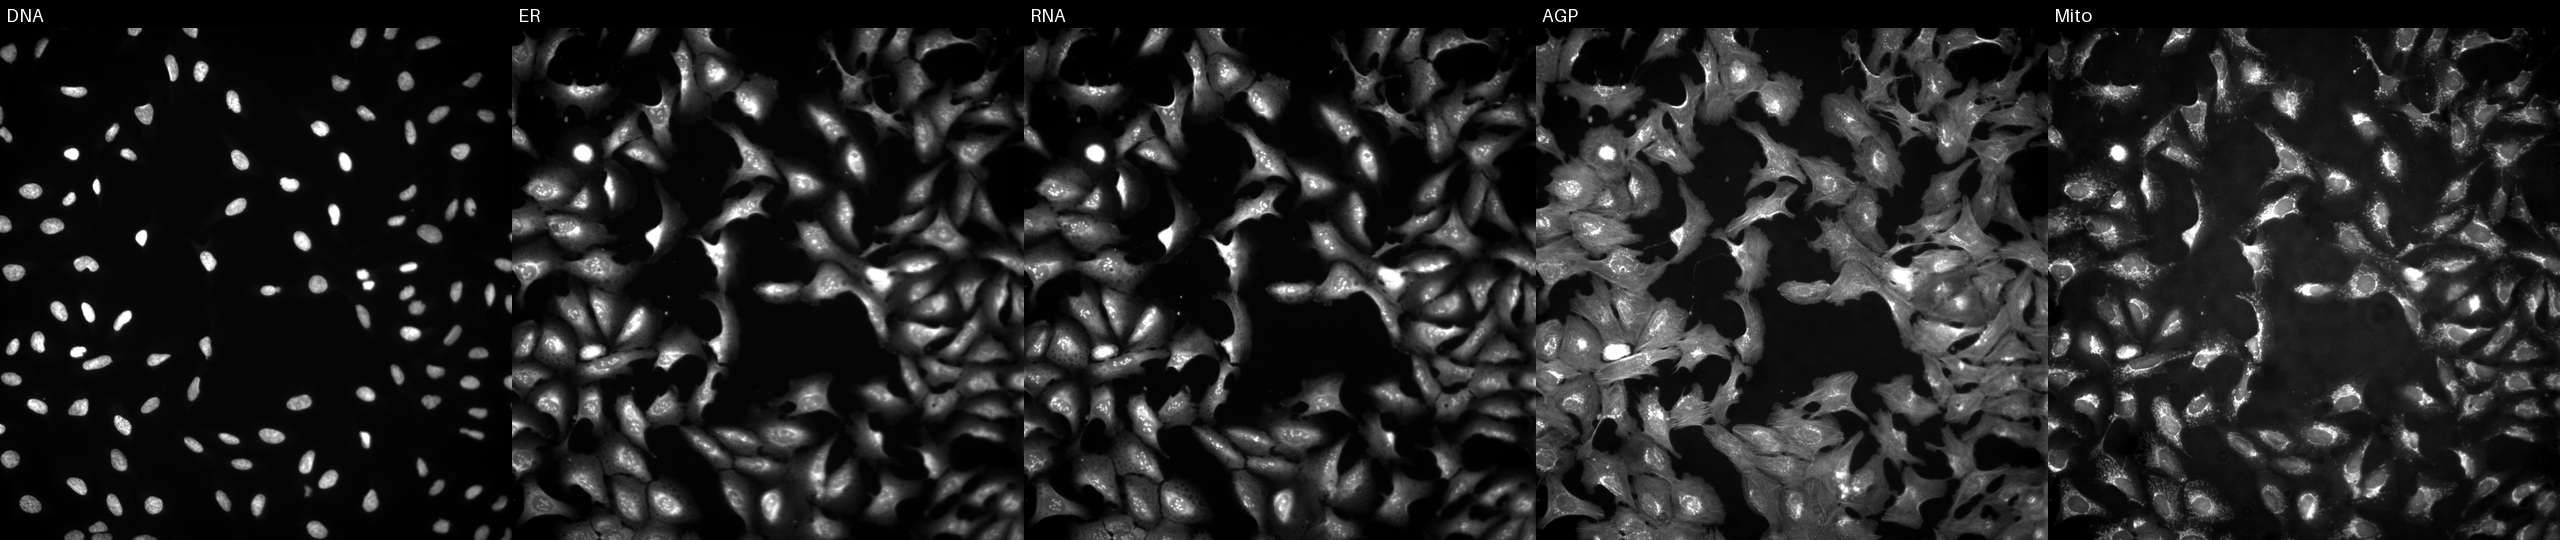
U2OS cells, Cell Painting assay, transduced with an ORF construct for IGLV3-25 (JUMP id JCP2022_911077). From left to right: DNA (nuclei); ER (endoplasmic reticulum); RNA (nucleoli and cytoplasmic RNA); AGP (actin cytoskeleton, Golgi, and plasma membrane); Mito (mitochondria). Each panel is percentile-stretched 16-bit fluorescence.